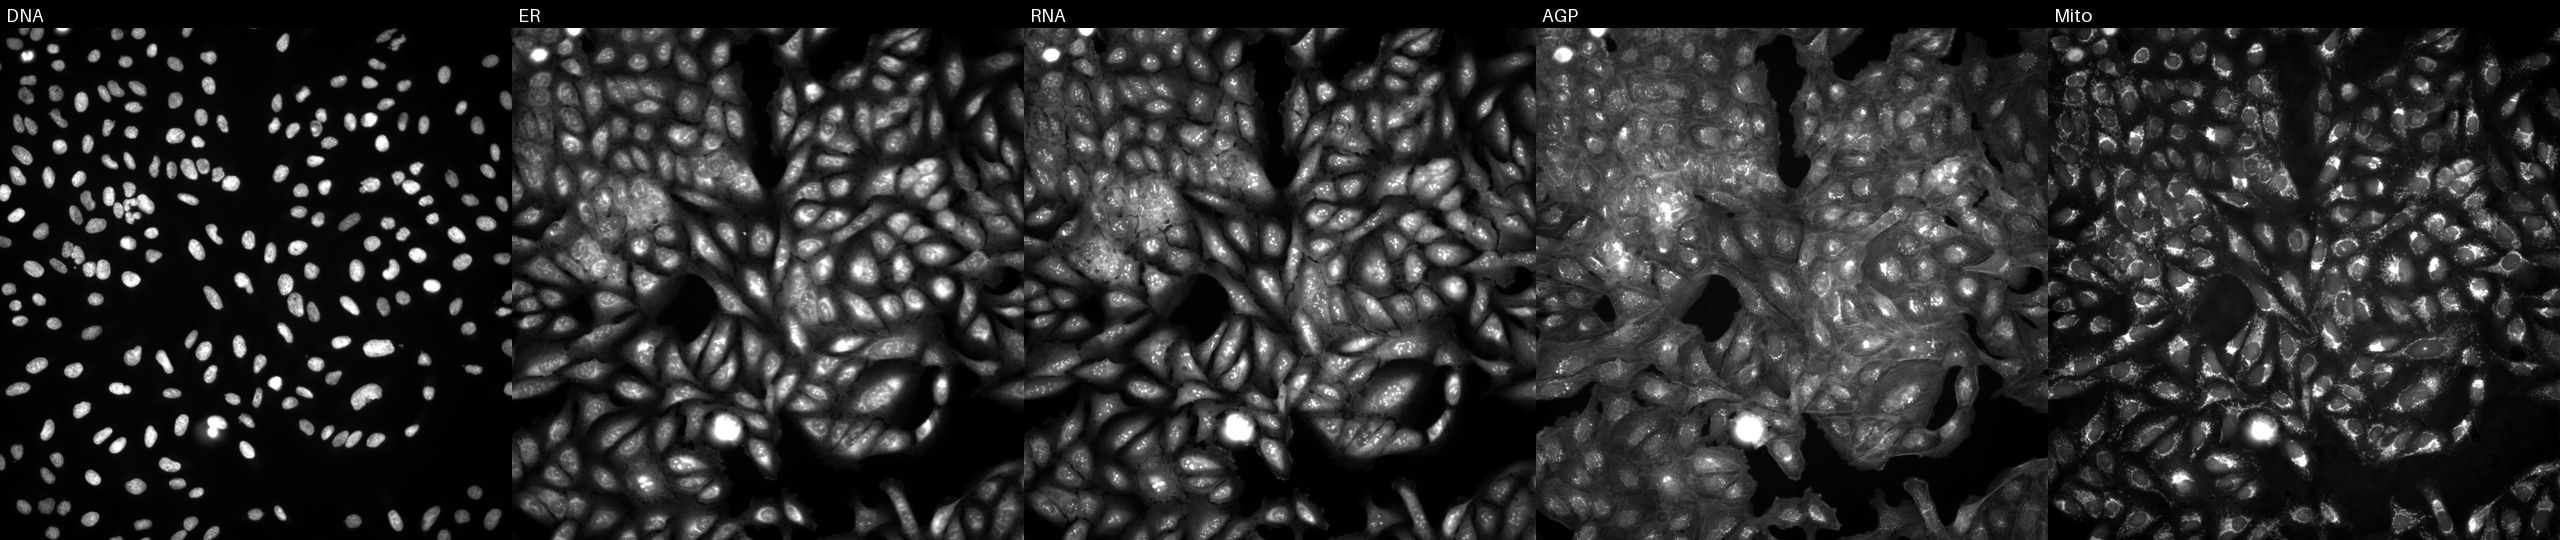
JUMP Cell Painting — ORF plate. U2OS cells in an empty control well (no perturbation) (JUMP id JCP2022_999999). Channels (left→right): DNA, ER, RNA, AGP, and Mito.